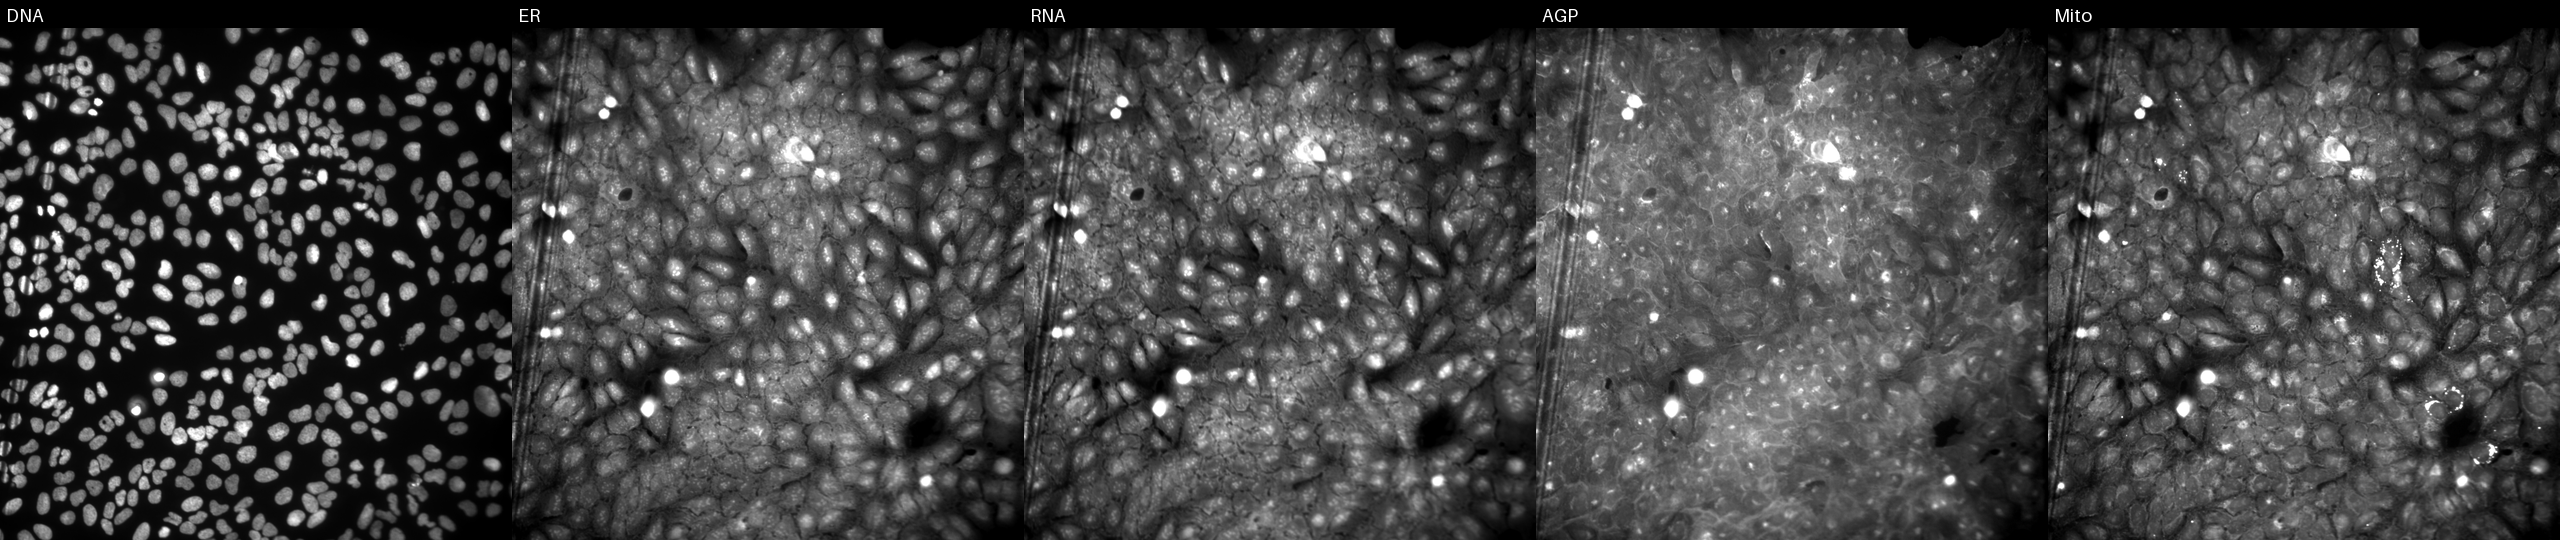
Five-channel Cell Painting image of U2OS cells perturbed with a small-molecule compound (InChIKey HQNDQGGVWZNHNZ-UHFFFAOYSA-N). Panels show, left to right, Hoechst 33342, concanavalin A, SYTO 14, phalloidin and WGA, MitoTracker. Source 9, plate GR00003381, well AA34.